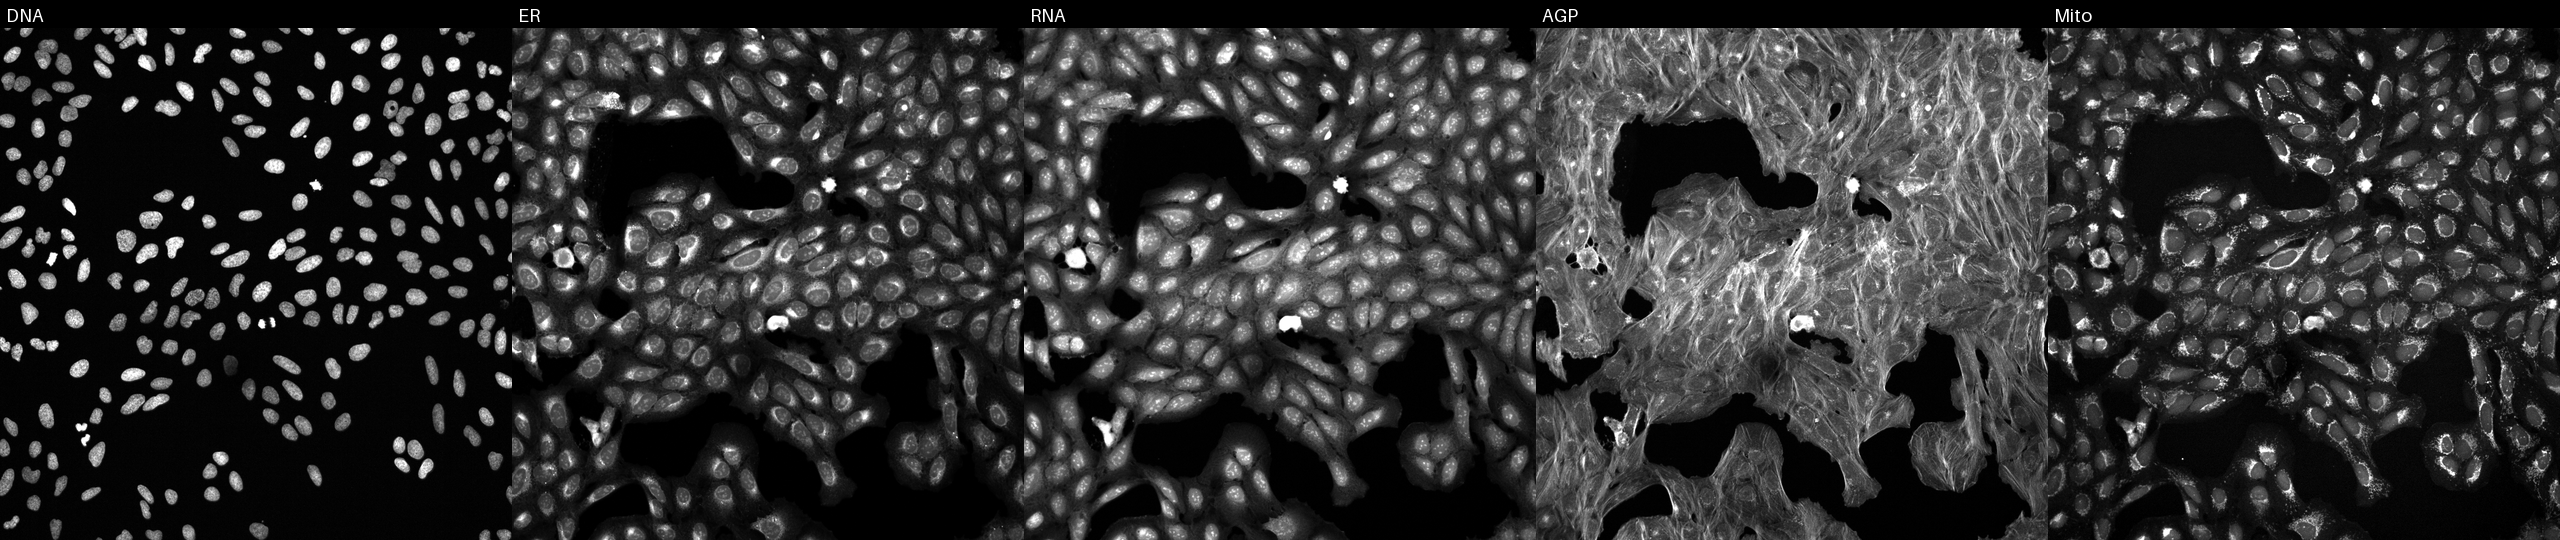
The five panels, left to right, show Hoechst 33342, concanavalin A, SYTO 14, phalloidin and WGA, MitoTracker. U2OS osteosarcoma cells exposed to a small-molecule compound (InChIKey ZURICFULZRGHMA-UHFFFAOYSA-N) (JUMP id JCP2022_115782). Cell Painting assay, JUMP-CP dataset. Source 6, plate 110000293082, well I17.